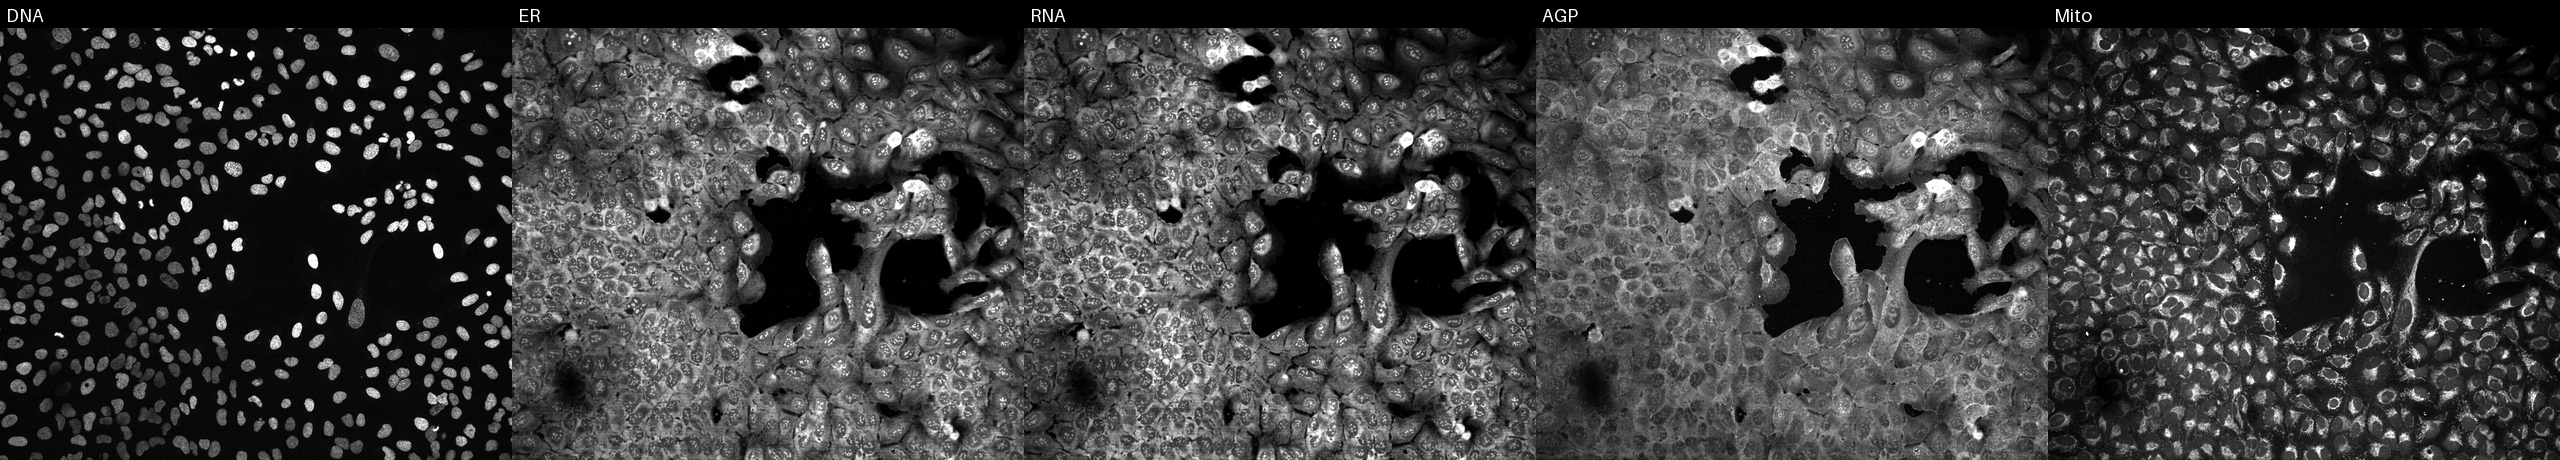
High-content fluorescence microscopy (Cell Painting). Cell line: U2OS. Perturbation: with TLR1 knocked out by CRISPR (JUMP id JCP2022_807109). Panels show, left to right, Hoechst 33342, concanavalin A, SYTO 14, phalloidin and WGA, MitoTracker.